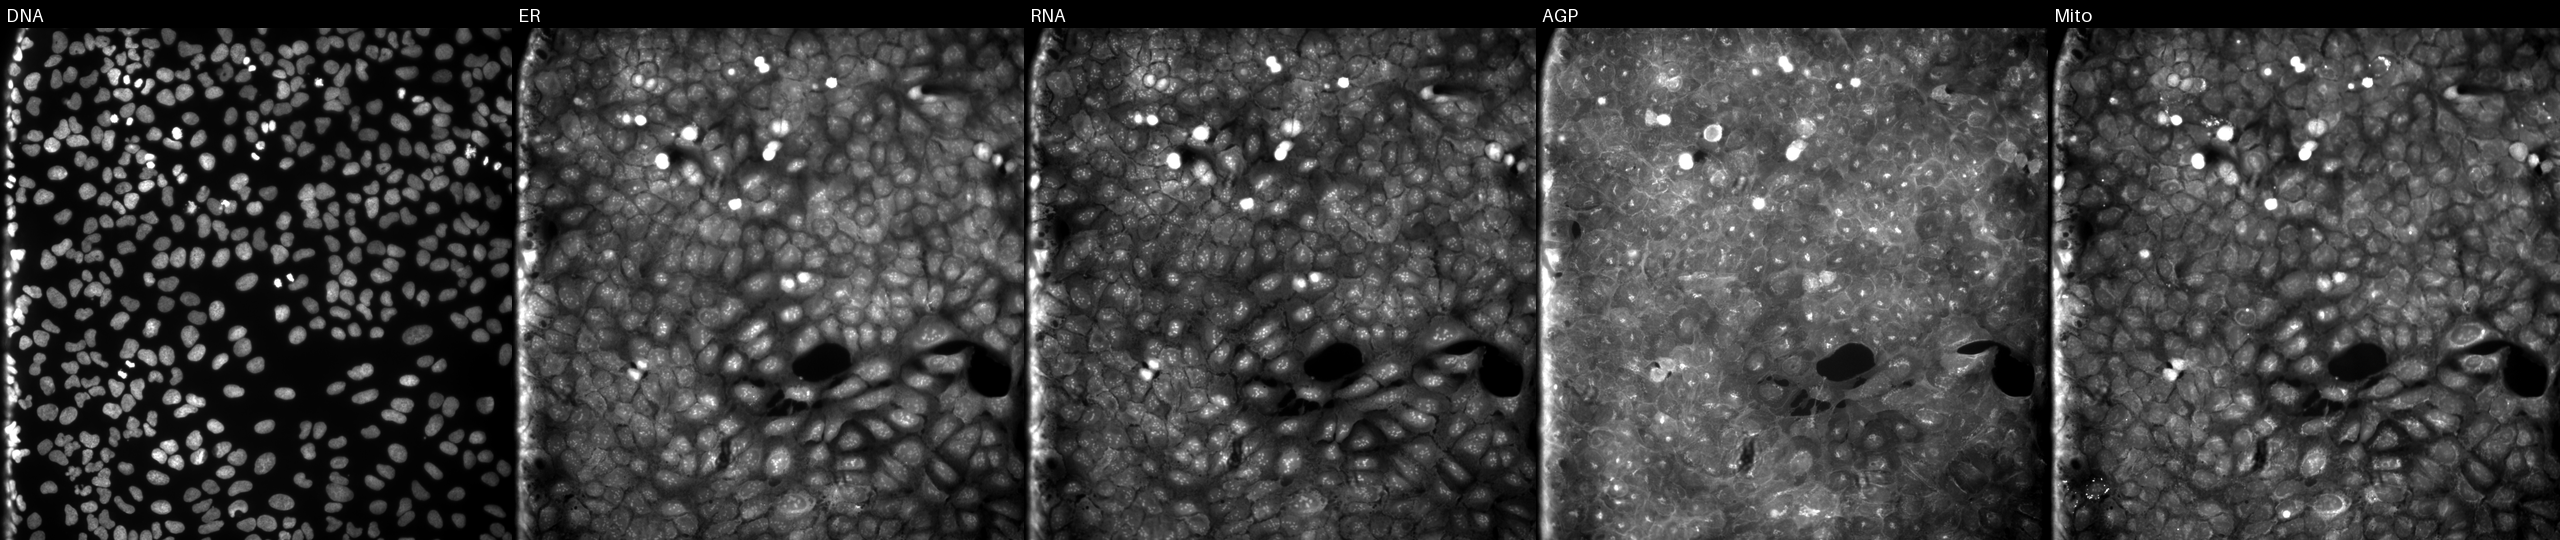
U2OS cells, Cell Painting assay, perturbed with a small-molecule compound (InChIKey DCCNIOKRCSFGQE-UHFFFAOYSA-N) (JUMP id JCP2022_014966). The five panels, left to right, show DNA (nuclei); ER (endoplasmic reticulum); RNA (nucleoli and cytoplasmic RNA); AGP (actin cytoskeleton, Golgi, and plasma membrane); Mito (mitochondria). Each panel is percentile-stretched 16-bit fluorescence. Source 9, plate GR00003382, well Q10.